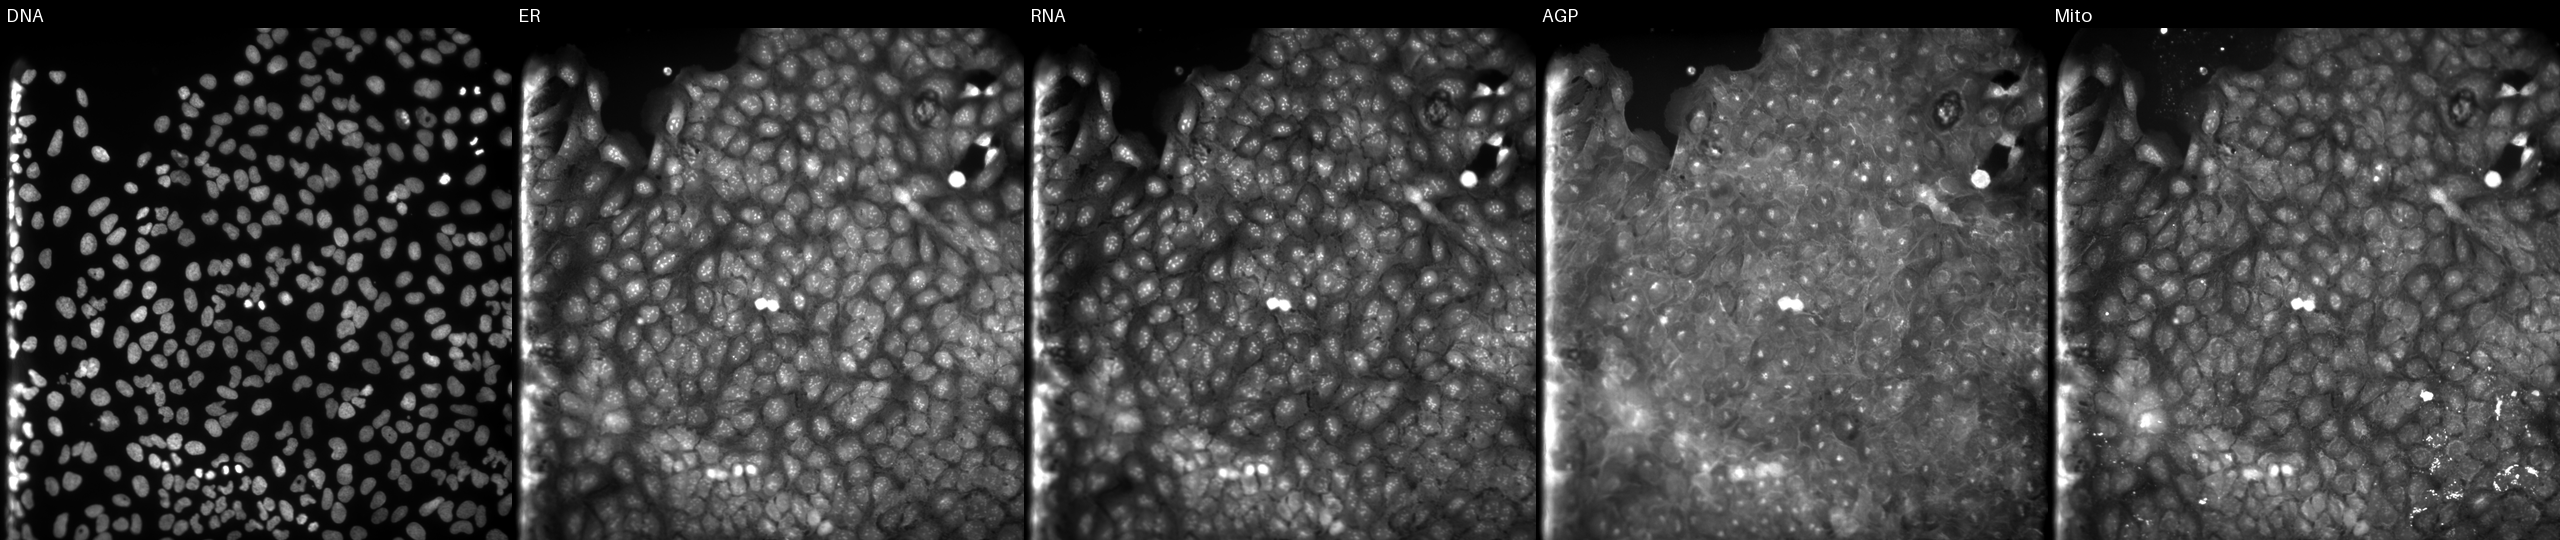
This image strip shows the five Cell Painting channels for a single field of U2OS cells treated with DMSO vehicle only (negative control). From left to right: Hoechst 33342, concanavalin A, SYTO 14, phalloidin and WGA, MitoTracker.